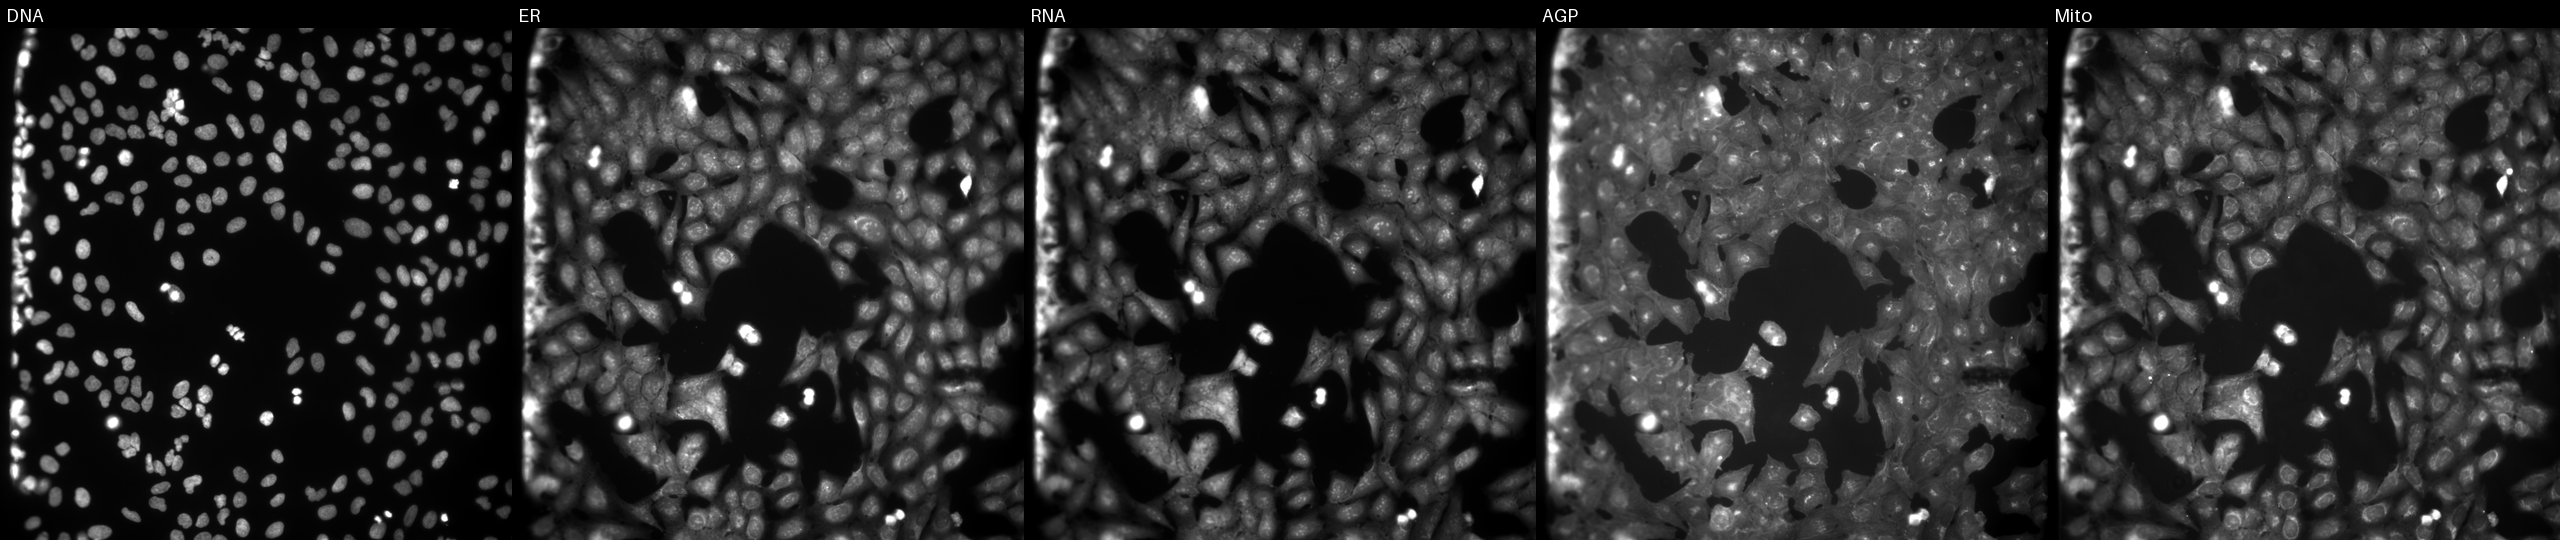
From left to right: DNA, ER, RNA, AGP, and Mito. U2OS osteosarcoma cells exposed to the positive-control compound NVS-PAK1-1. Cell Painting assay, JUMP-CP dataset.